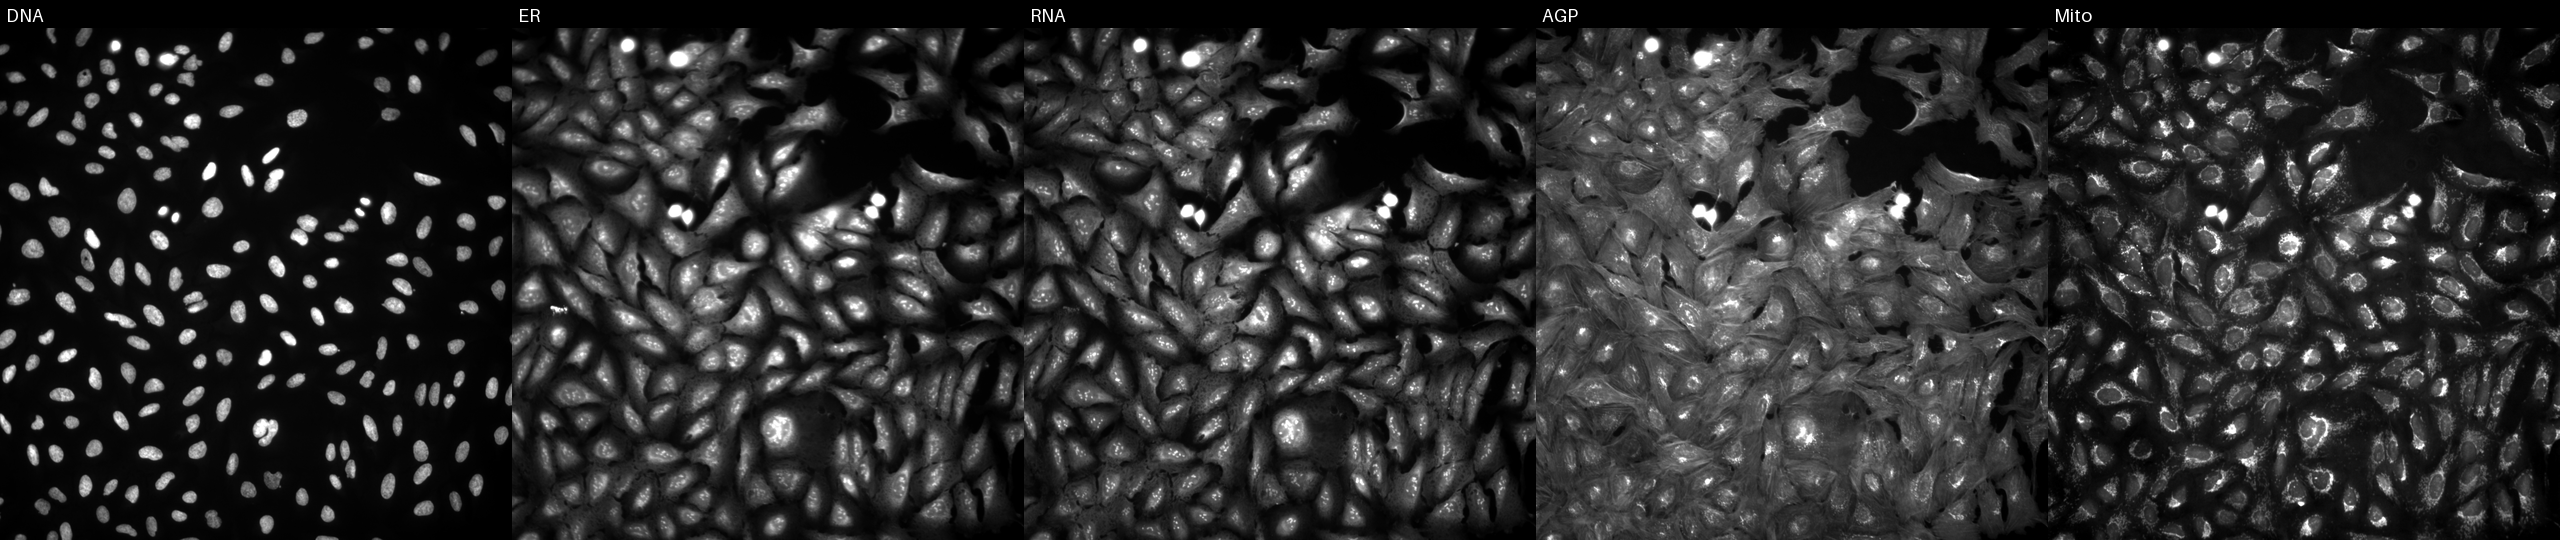
This image strip shows the five Cell Painting channels for a single field of U2OS cells with GID8 overexpressed (ORF). From left to right: Hoechst 33342, concanavalin A, SYTO 14, phalloidin and WGA, MitoTracker. Source 4, plate BR00124784, well P02.